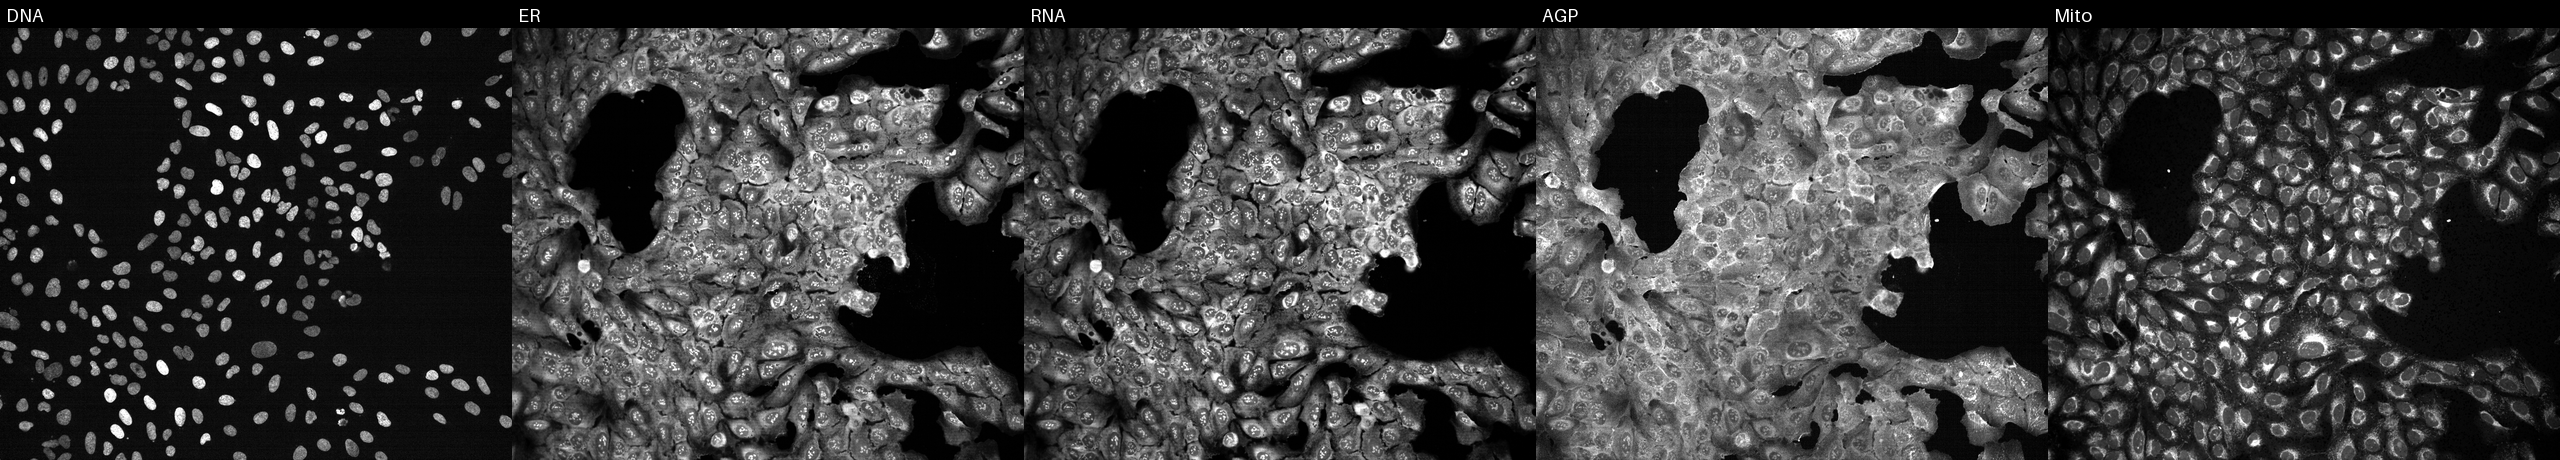
High-content fluorescence microscopy (Cell Painting). Cell line: U2OS. Perturbation: following CRISPR knockout of KIF3B. Channels (left→right): DNA (nuclei); ER (endoplasmic reticulum); RNA (nucleoli and cytoplasmic RNA); AGP (actin cytoskeleton, Golgi, and plasma membrane); Mito (mitochondria). Source 13, plate CP-CC9-R3-02, well C20.